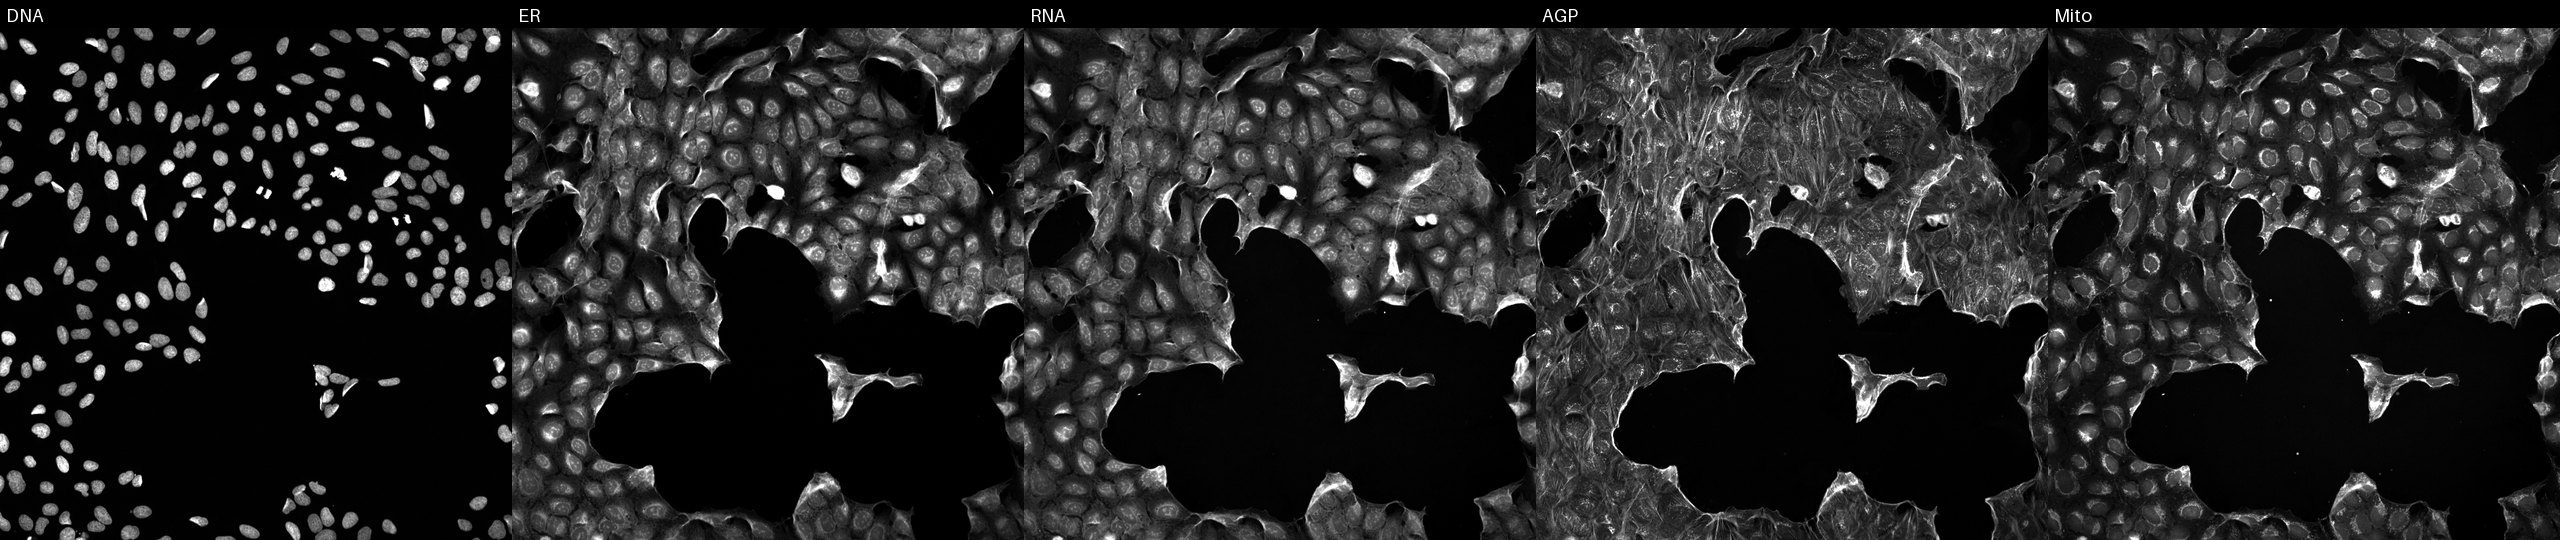
This image strip shows the five Cell Painting channels for a single field of U2OS cells exposed to the positive-control compound LY2109761. Panels show, left to right, Hoechst 33342, concanavalin A, SYTO 14, phalloidin and WGA, MitoTracker.